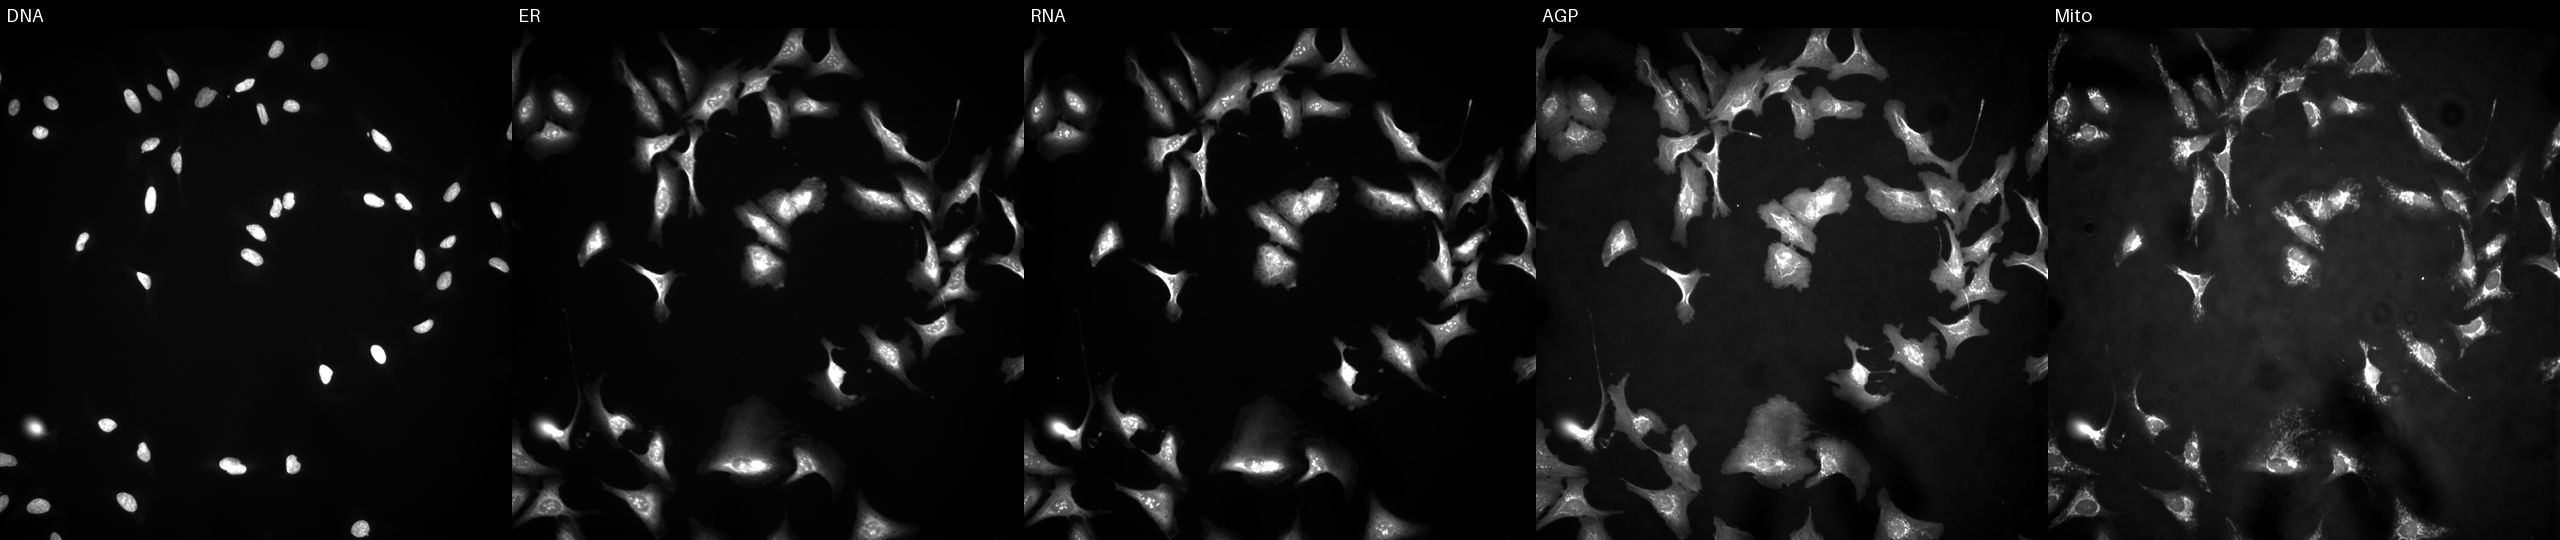
High-content fluorescence microscopy (Cell Painting). Cell line: U2OS. Perturbation: transduced with an ORF construct for BMX. The five panels, left to right, show DNA, ER, RNA, AGP, and Mito.